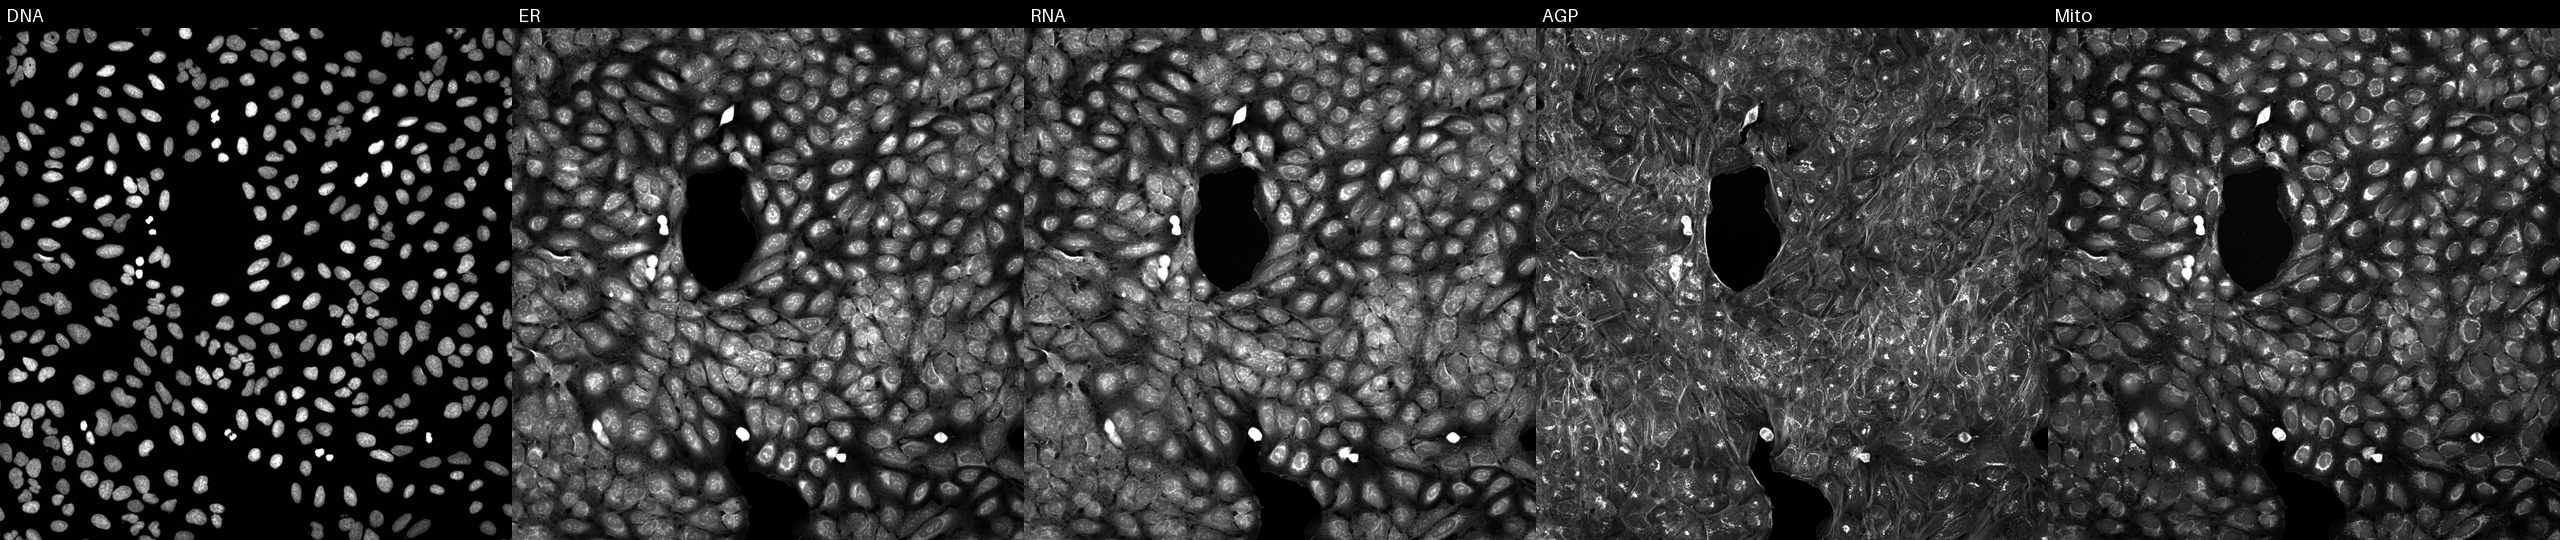
High-content fluorescence microscopy (Cell Painting). Cell line: U2OS. Perturbation: treated with DMSO vehicle only (negative control) (JUMP id JCP2022_033924). Channels (left→right): DNA (nuclei); ER (endoplasmic reticulum); RNA (nucleoli and cytoplasmic RNA); AGP (actin cytoskeleton, Golgi, and plasma membrane); Mito (mitochondria). Source 5, plate APTJUM106, well D23.